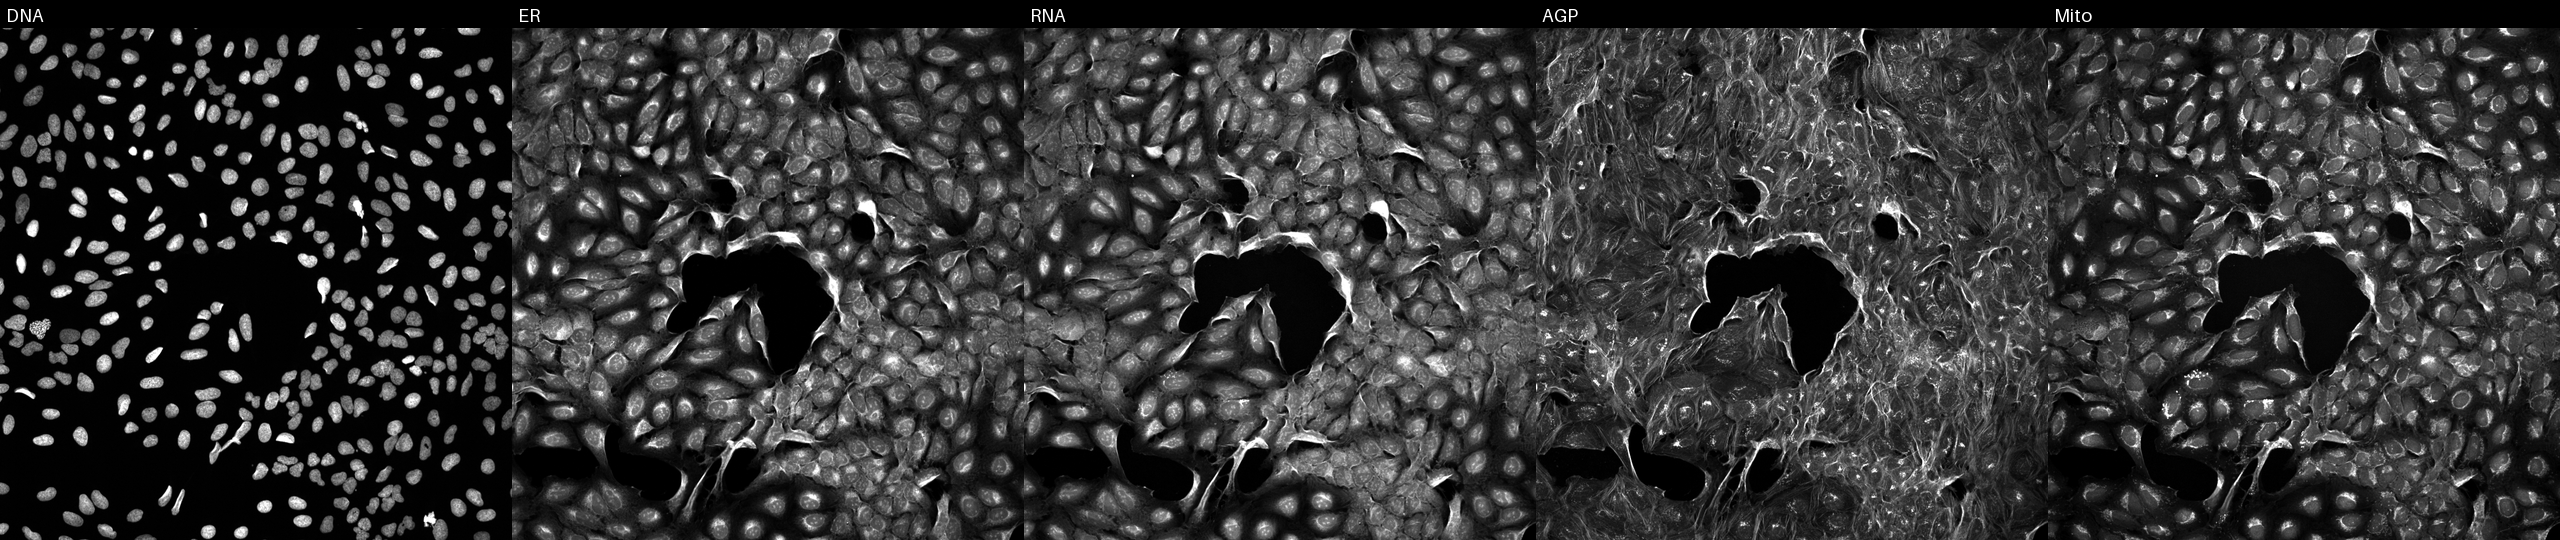
This image strip shows the five Cell Painting channels for a single field of U2OS cells perturbed with a small-molecule compound (JUMP id JCP2022_078588). Panels show, left to right, DNA (nuclei); ER (endoplasmic reticulum); RNA (nucleoli and cytoplasmic RNA); AGP (actin cytoskeleton, Golgi, and plasma membrane); Mito (mitochondria).